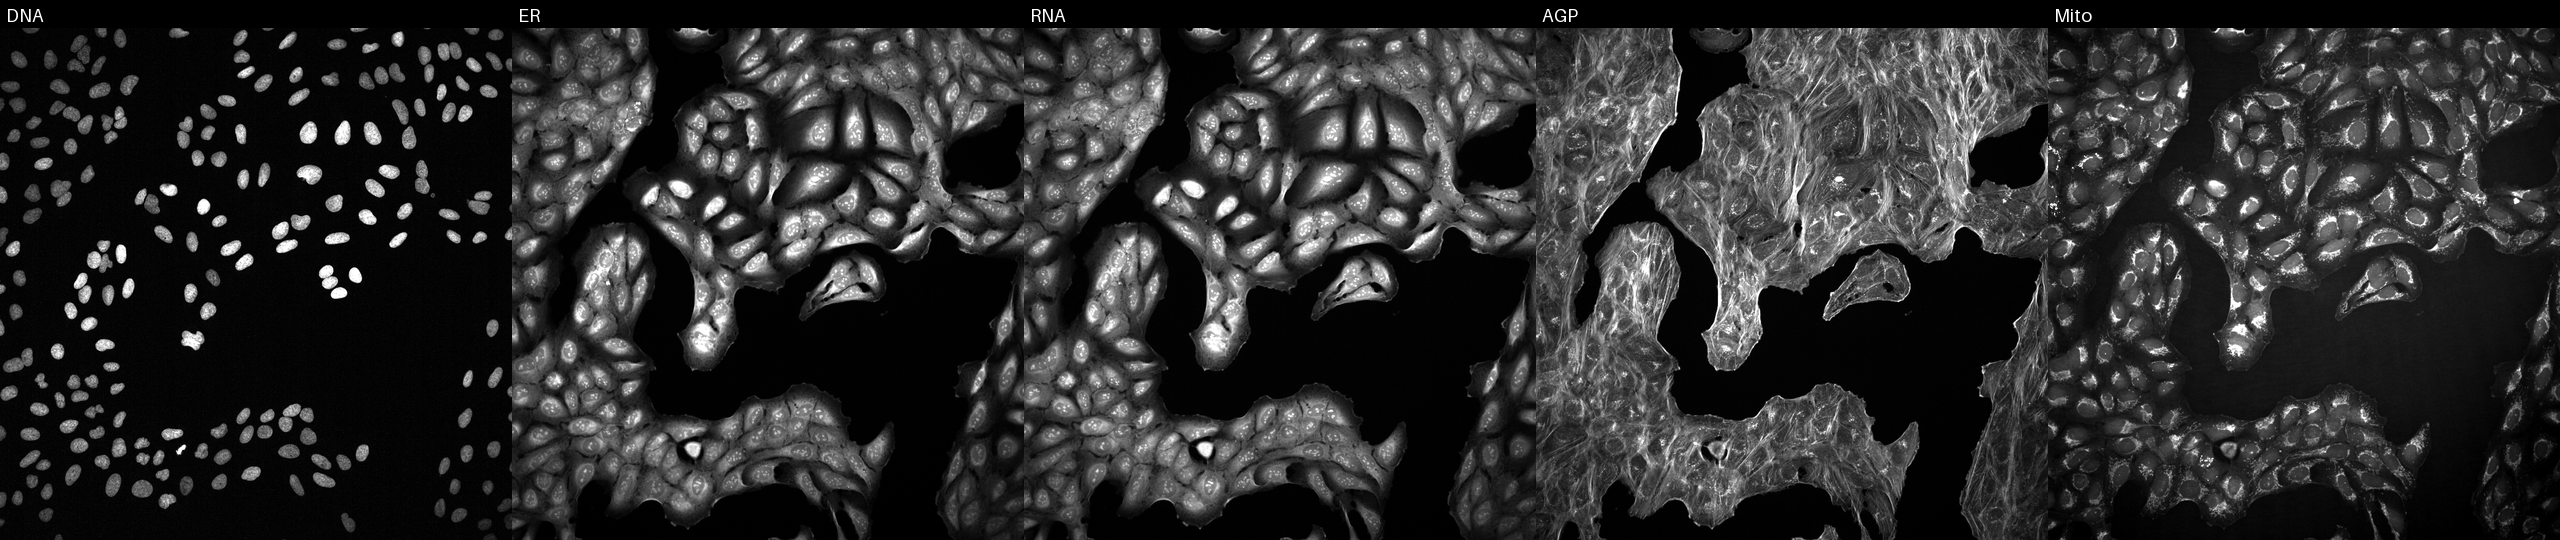
Five-channel Cell Painting image of U2OS cells perturbed with a small-molecule compound (InChIKey KIMLXTXITFFQHJ-UHFFFAOYSA-N) [SMILES: Cc1c(OCc2cccc(OC(F)(F)F)c2)ccc2c1OC(C)(C)CC2=O] (JUMP id JCP2022_044825). Panels show, left to right, DNA (nuclei); ER (endoplasmic reticulum); RNA (nucleoli and cytoplasmic RNA); AGP (actin cytoskeleton, Golgi, and plasma membrane); Mito (mitochondria).